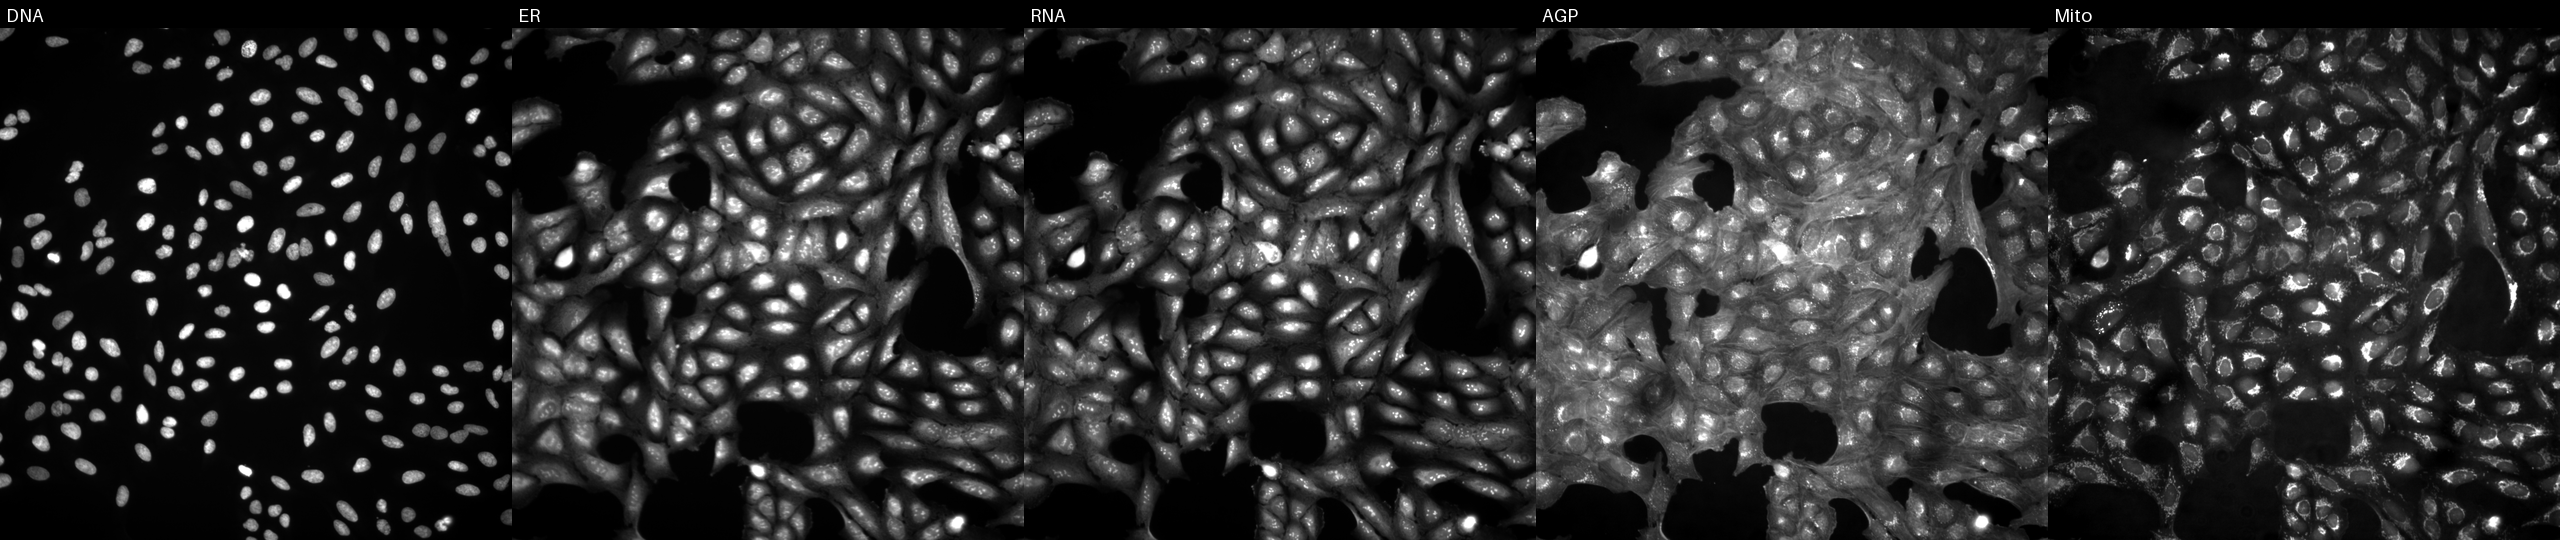
High-content fluorescence microscopy (Cell Painting). Cell line: U2OS. Perturbation: in an empty control well (no perturbation) (JUMP id JCP2022_999999). Channels (left→right): DNA, ER, RNA, AGP, and Mito.